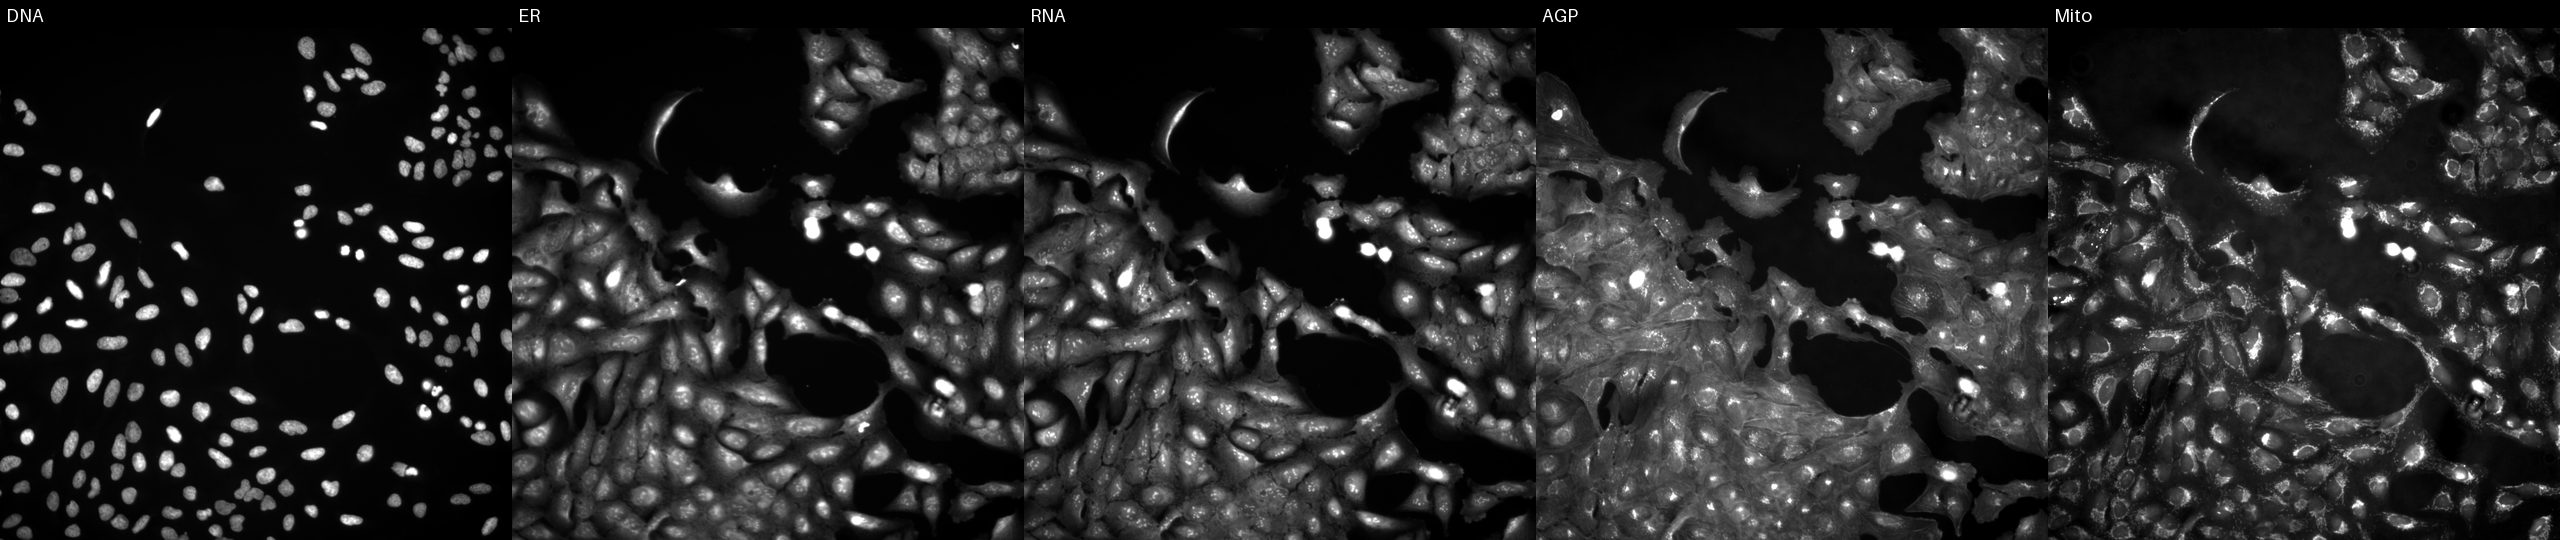
The five panels, left to right, show Hoechst 33342, concanavalin A, SYTO 14, phalloidin and WGA, MitoTracker. U2OS osteosarcoma cells untreated (empty-well control) (JUMP id JCP2022_999999). Cell Painting assay, JUMP-CP dataset. Source 4, plate BR00123946, well K06.